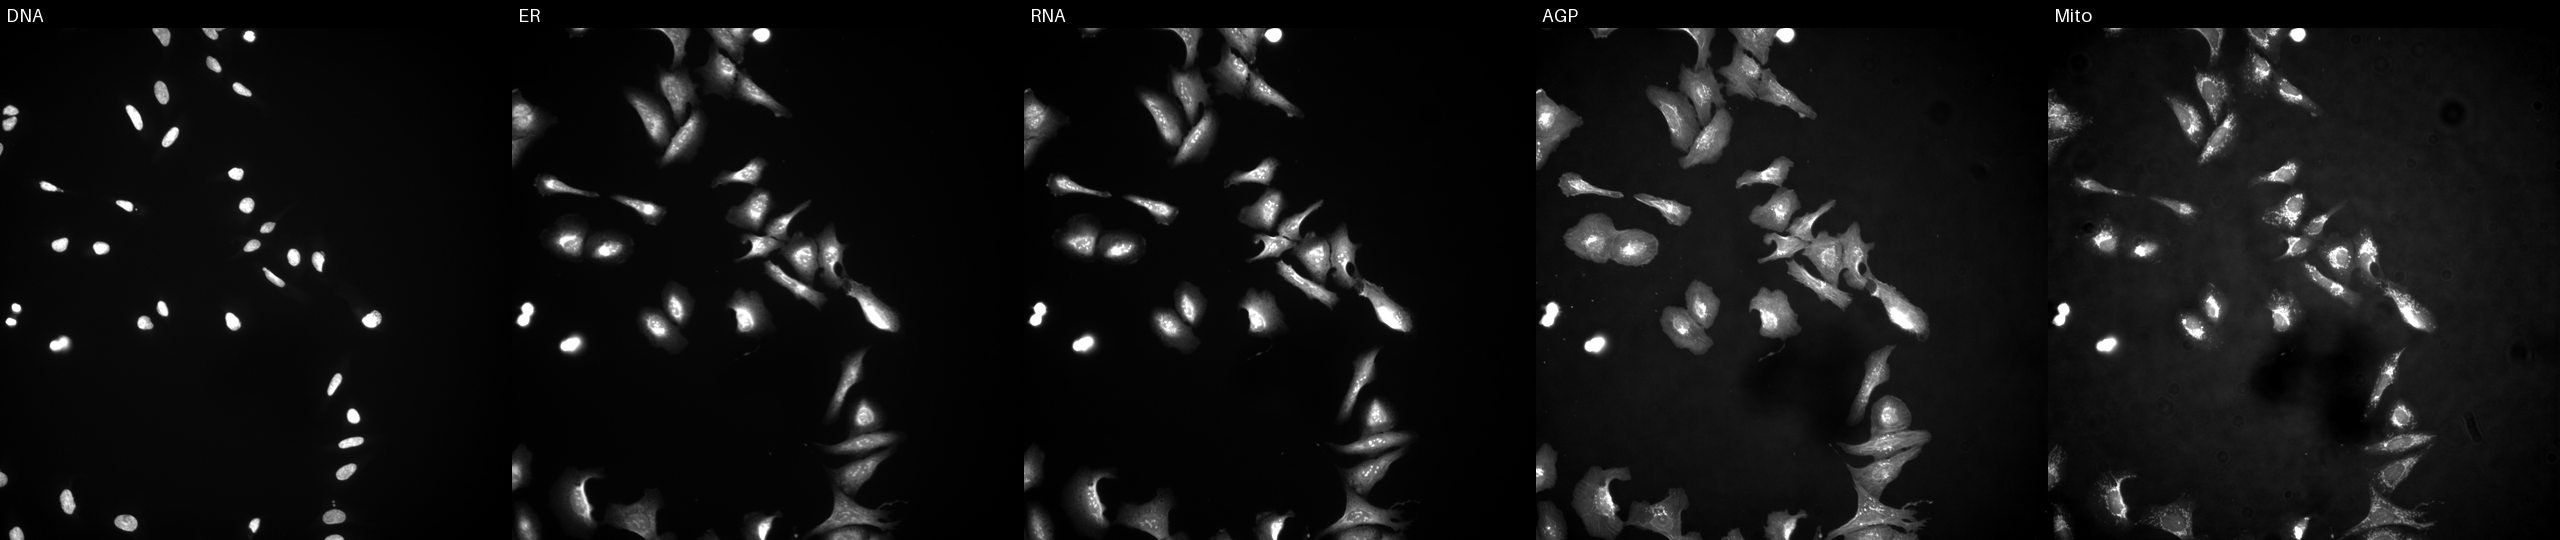
Five-channel Cell Painting image of U2OS cells overexpressing LINC00479 via ORF transduction (JUMP id JCP2022_912356). From left to right: DNA, ER, RNA, AGP, and Mito.